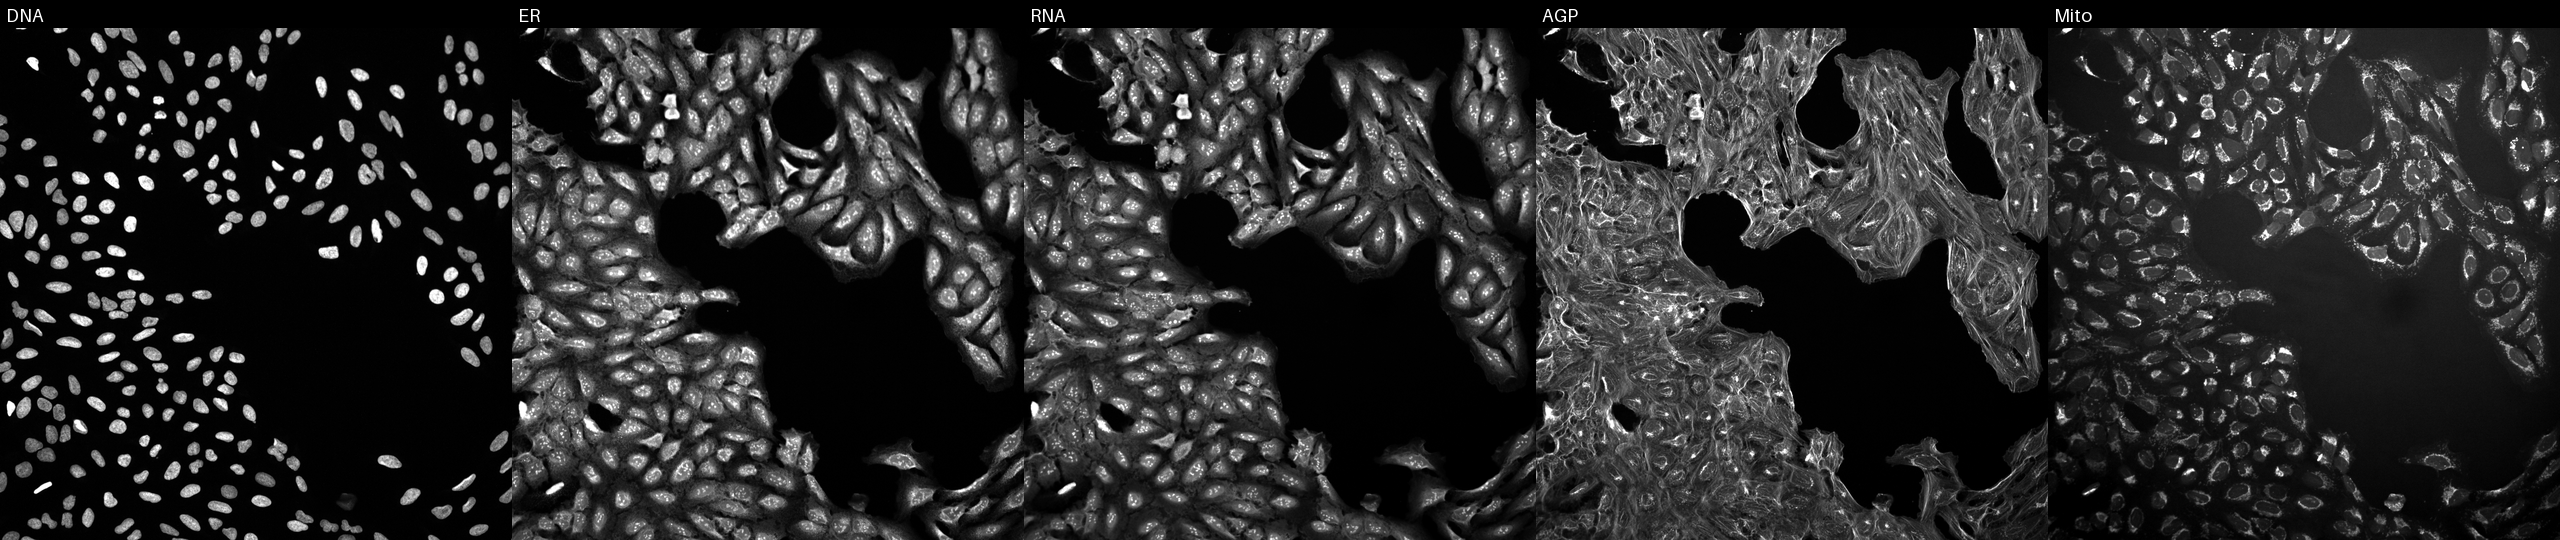
JUMP Cell Painting — TARGET2 plate. U2OS cells perturbed with a small-molecule compound (InChIKey GCUCIFQCGJIRNT-UHFFFAOYSA-N) [SMILES: O=C(O)CN1C(=O)c2cccc3cccc(c23)C1=O]. From left to right: Hoechst 33342, concanavalin A, SYTO 14, phalloidin and WGA, MitoTracker. Source 10, plate Dest210726-160150, well C07.